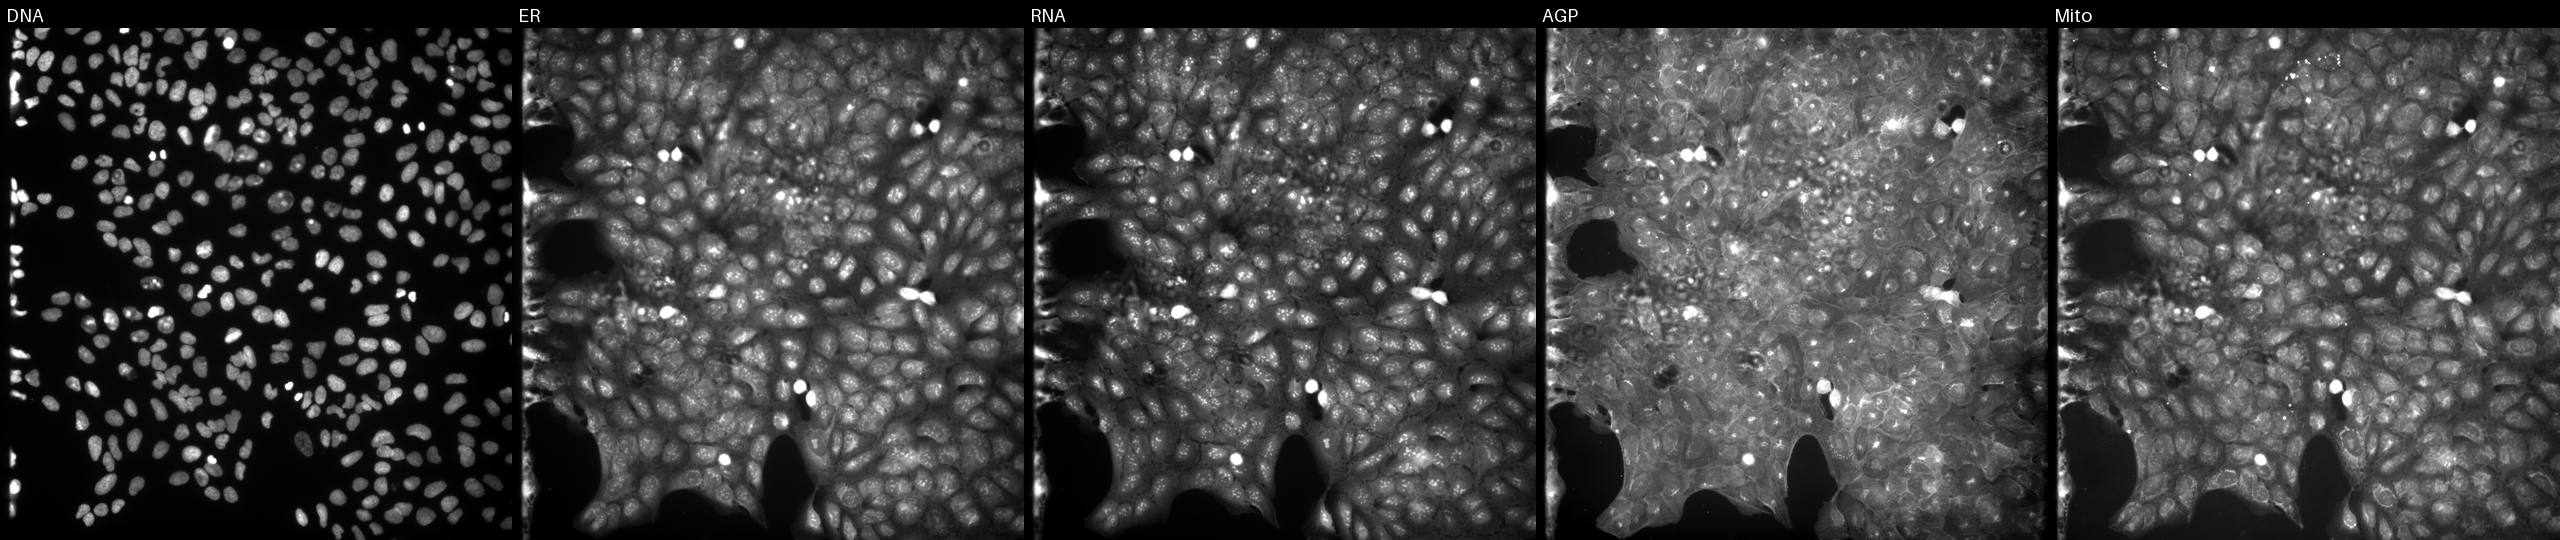
Five-channel Cell Painting image of U2OS cells perturbed with a small-molecule compound (JUMP id JCP2022_061186). Channels (left→right): DNA (nuclei); ER (endoplasmic reticulum); RNA (nucleoli and cytoplasmic RNA); AGP (actin cytoskeleton, Golgi, and plasma membrane); Mito (mitochondria).